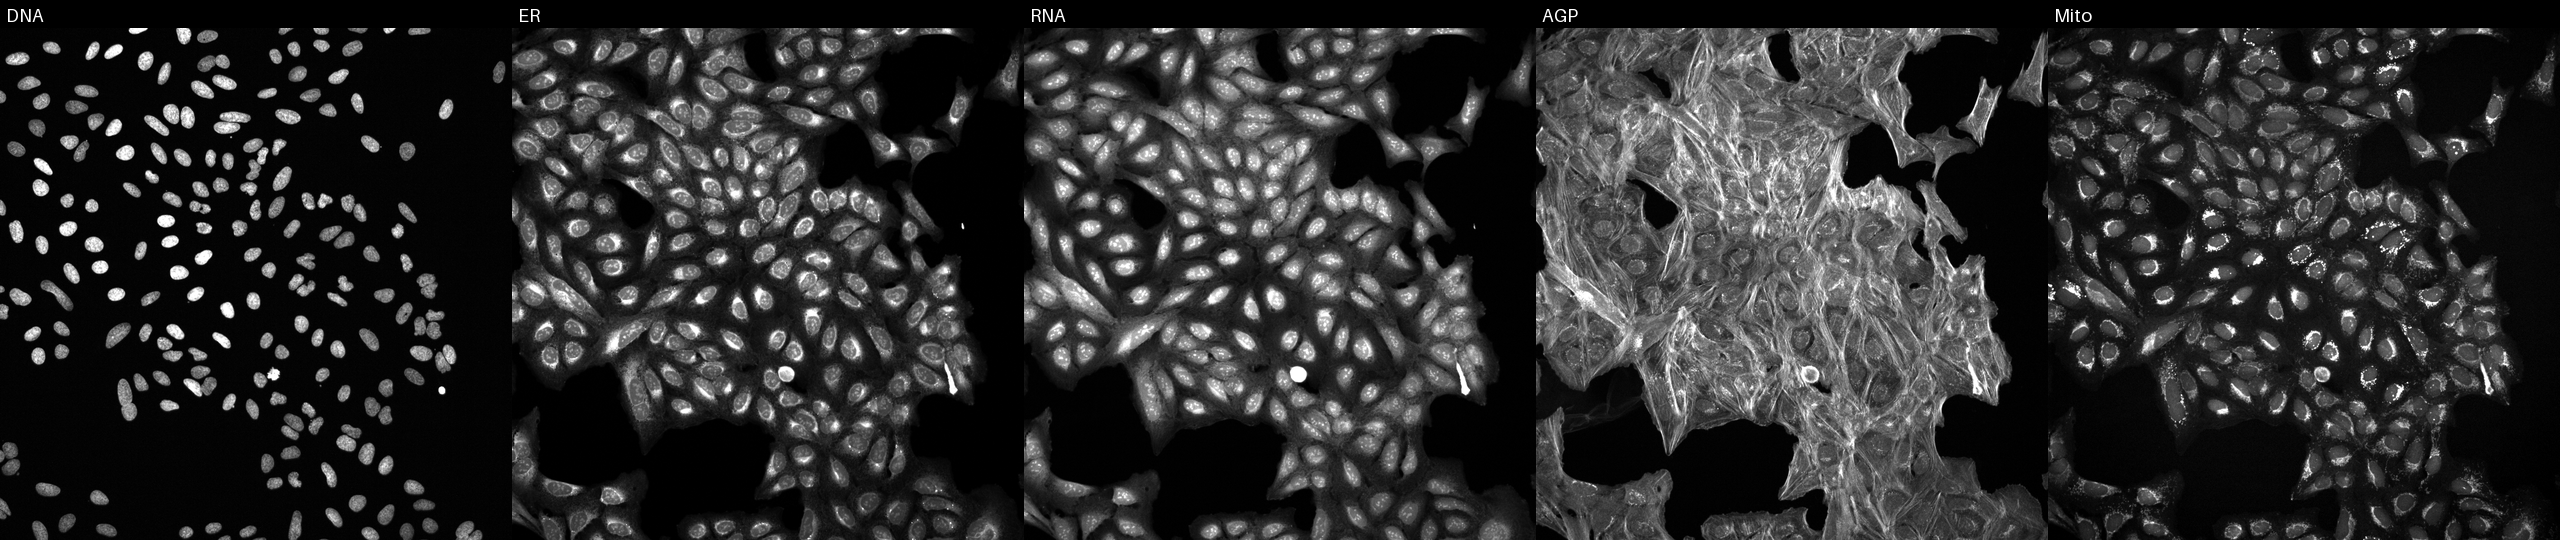
U2OS cells, Cell Painting assay, exposed to a small-molecule compound. The five panels, left to right, show DNA, ER, RNA, AGP, and Mito. Each panel is percentile-stretched 16-bit fluorescence. Source 6, plate 110000293083, well H14.